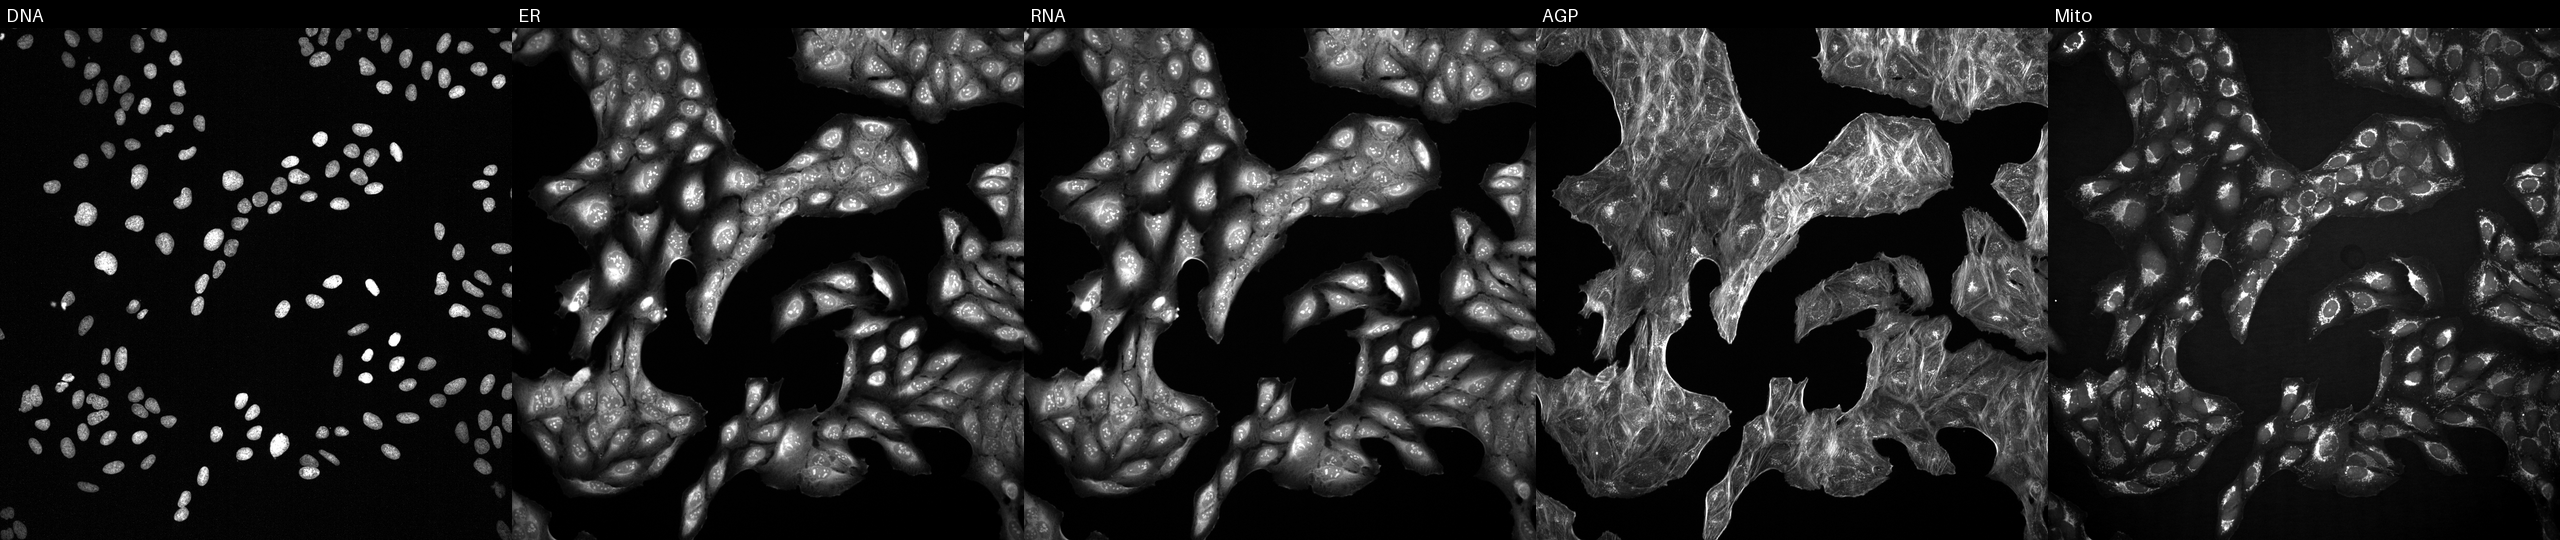
Five-channel Cell Painting image of U2OS cells with an unidentified perturbation (not annotated in JUMP metadata). Panels show, left to right, Hoechst 33342, concanavalin A, SYTO 14, phalloidin and WGA, MitoTracker.